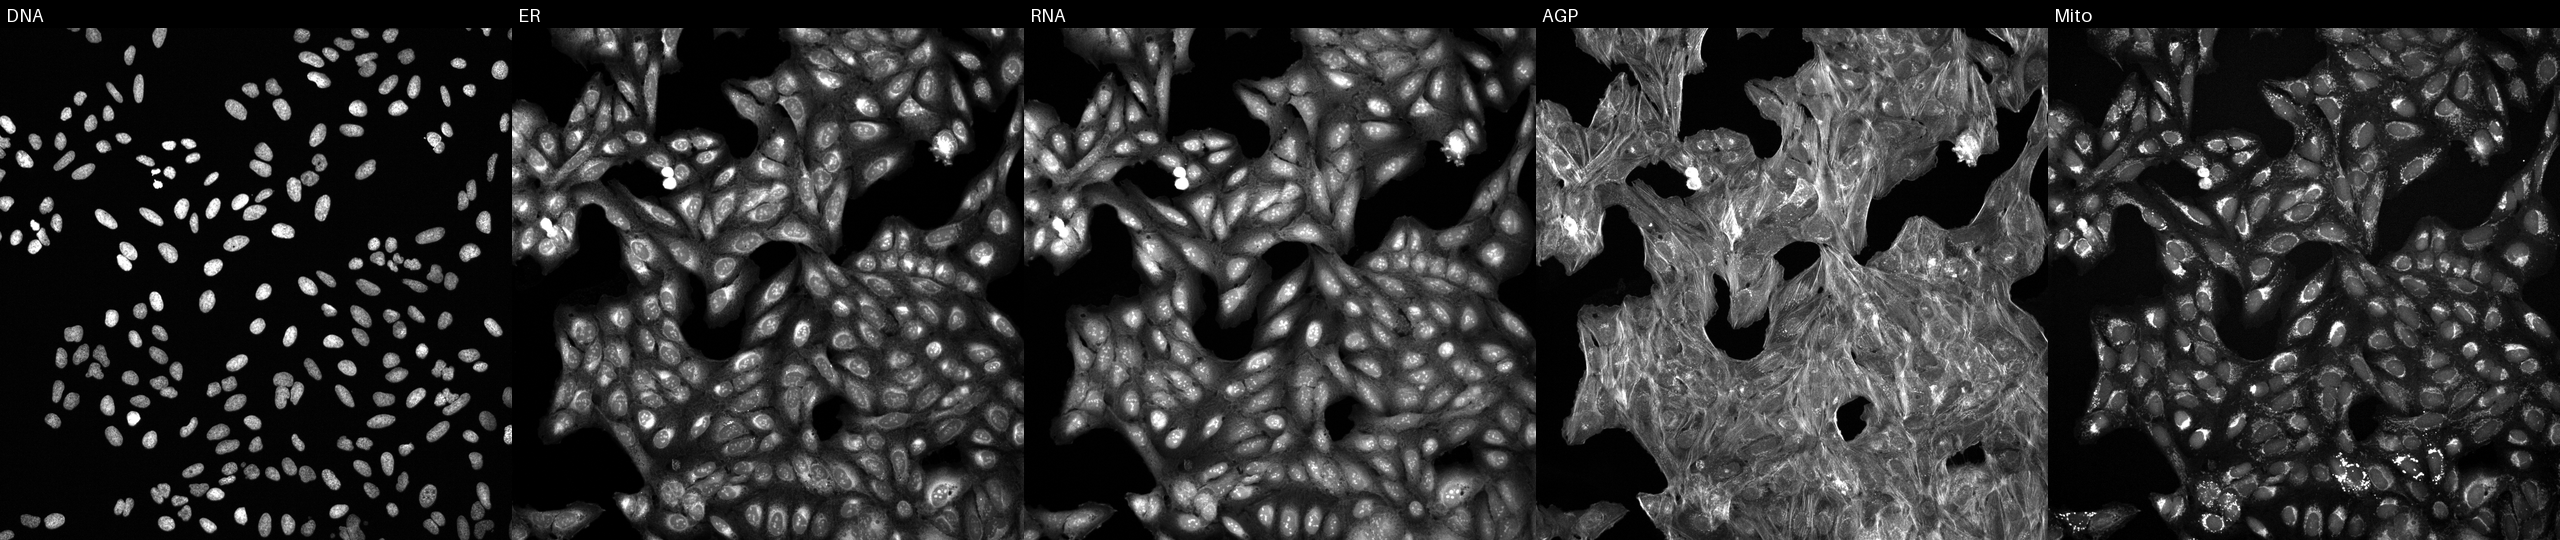
Five-channel Cell Painting image of U2OS cells exposed to a small-molecule compound (JUMP id JCP2022_064060). The five panels, left to right, show DNA, ER, RNA, AGP, and Mito.